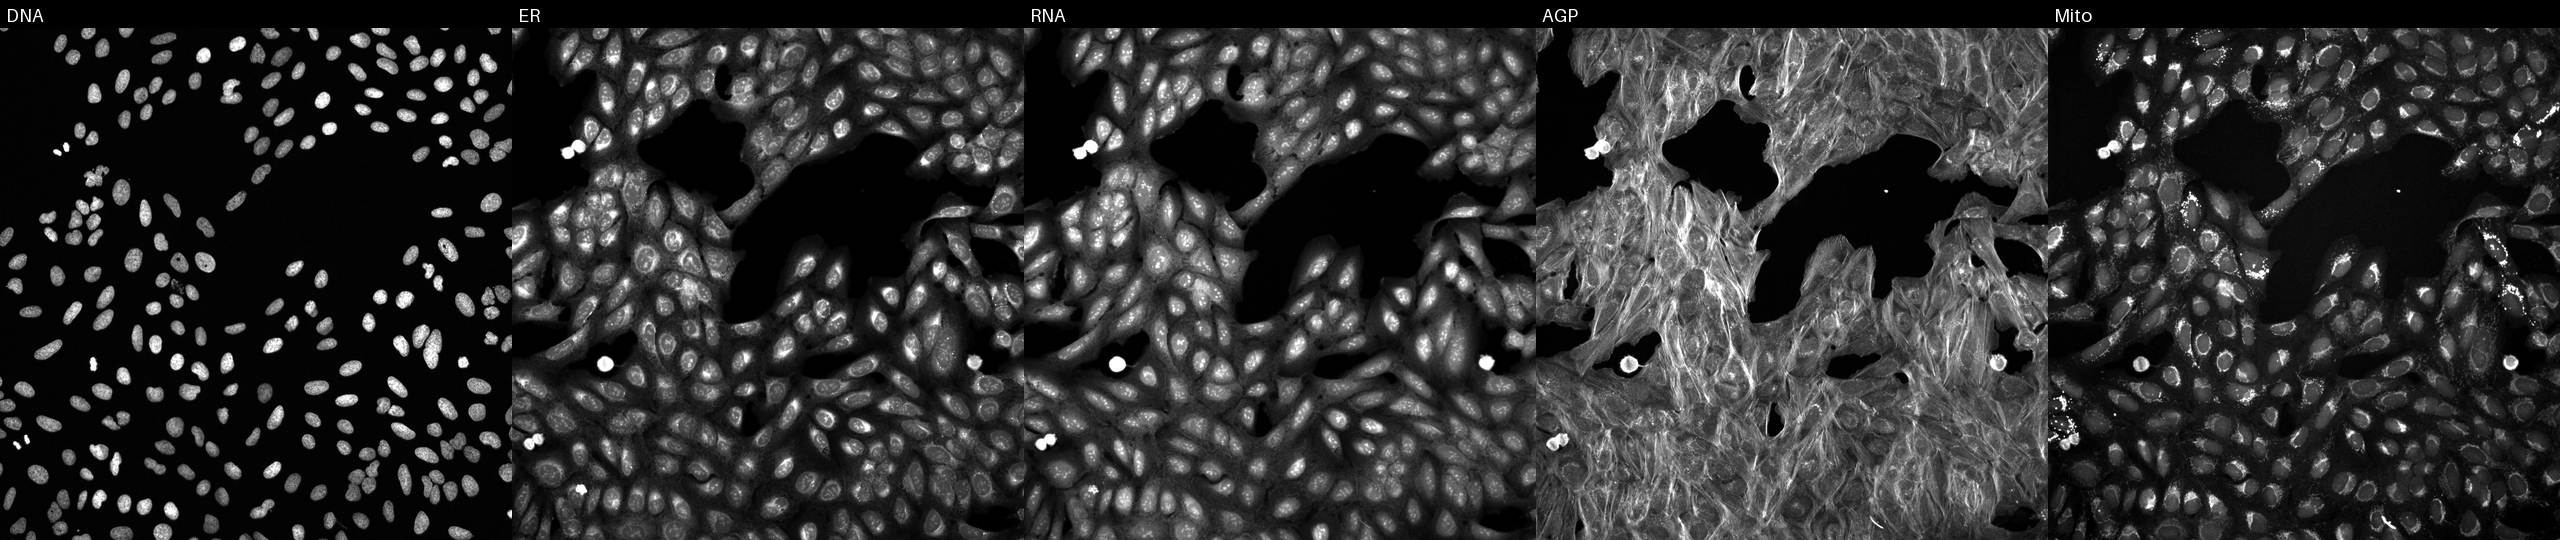
JUMP Cell Painting — TARGET2 plate. U2OS cells treated with a small-molecule compound (InChIKey ZDXPYRJPNDTMRX-UHFFFAOYSA-N). From left to right: DNA, ER, RNA, AGP, and Mito. Source 6, plate 110000293081, well G22.